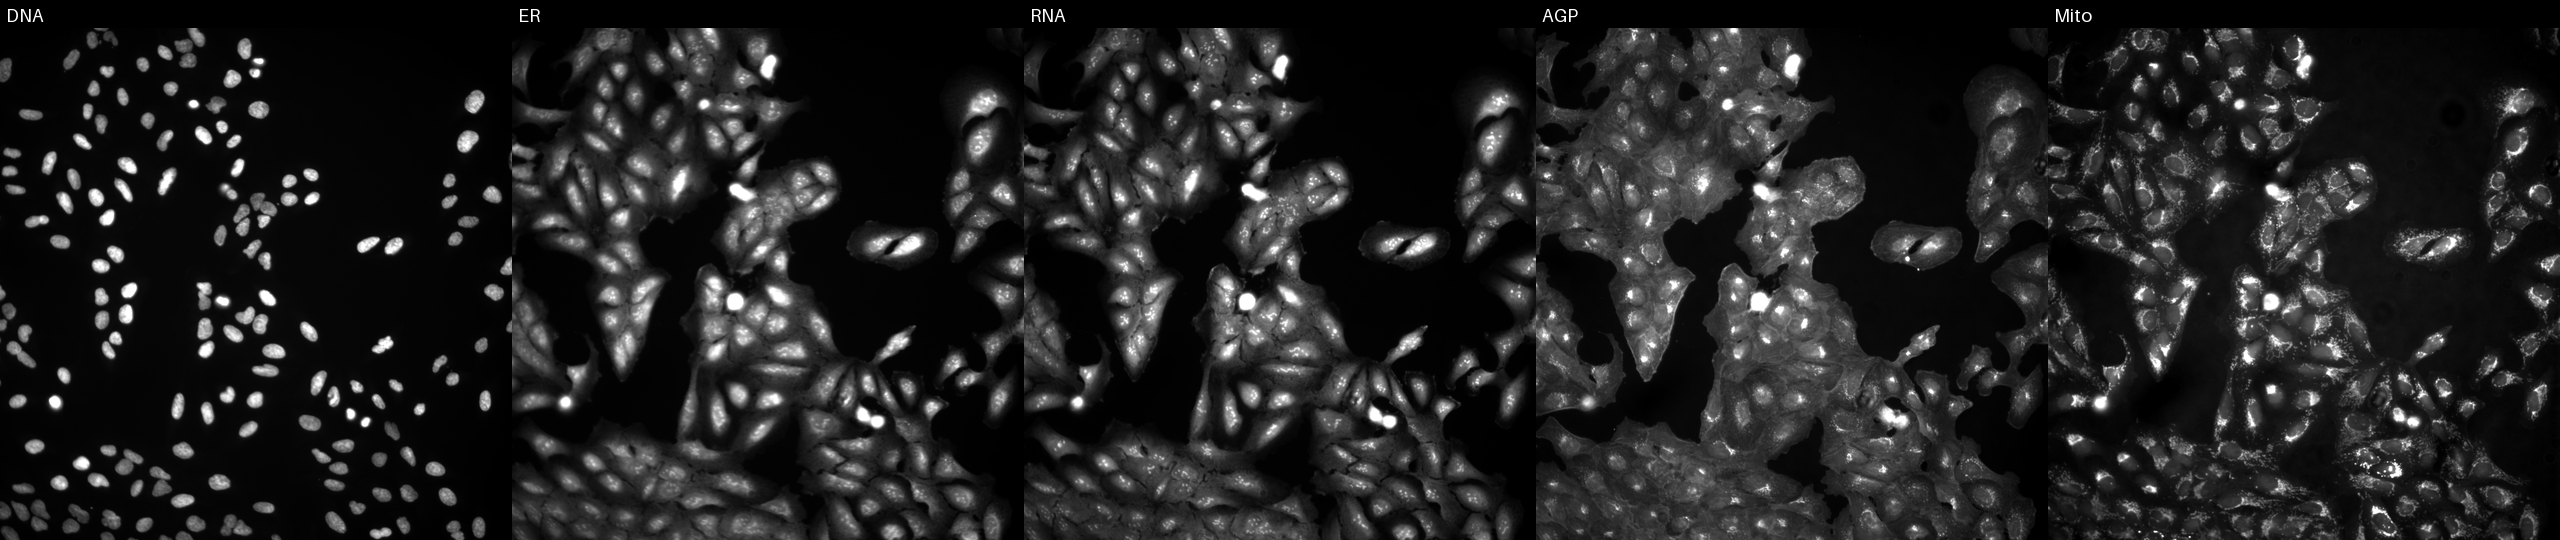
Five-channel Cell Painting image of U2OS cells in an empty control well (no perturbation) (JUMP id JCP2022_999999). From left to right: Hoechst 33342, concanavalin A, SYTO 14, phalloidin and WGA, MitoTracker.